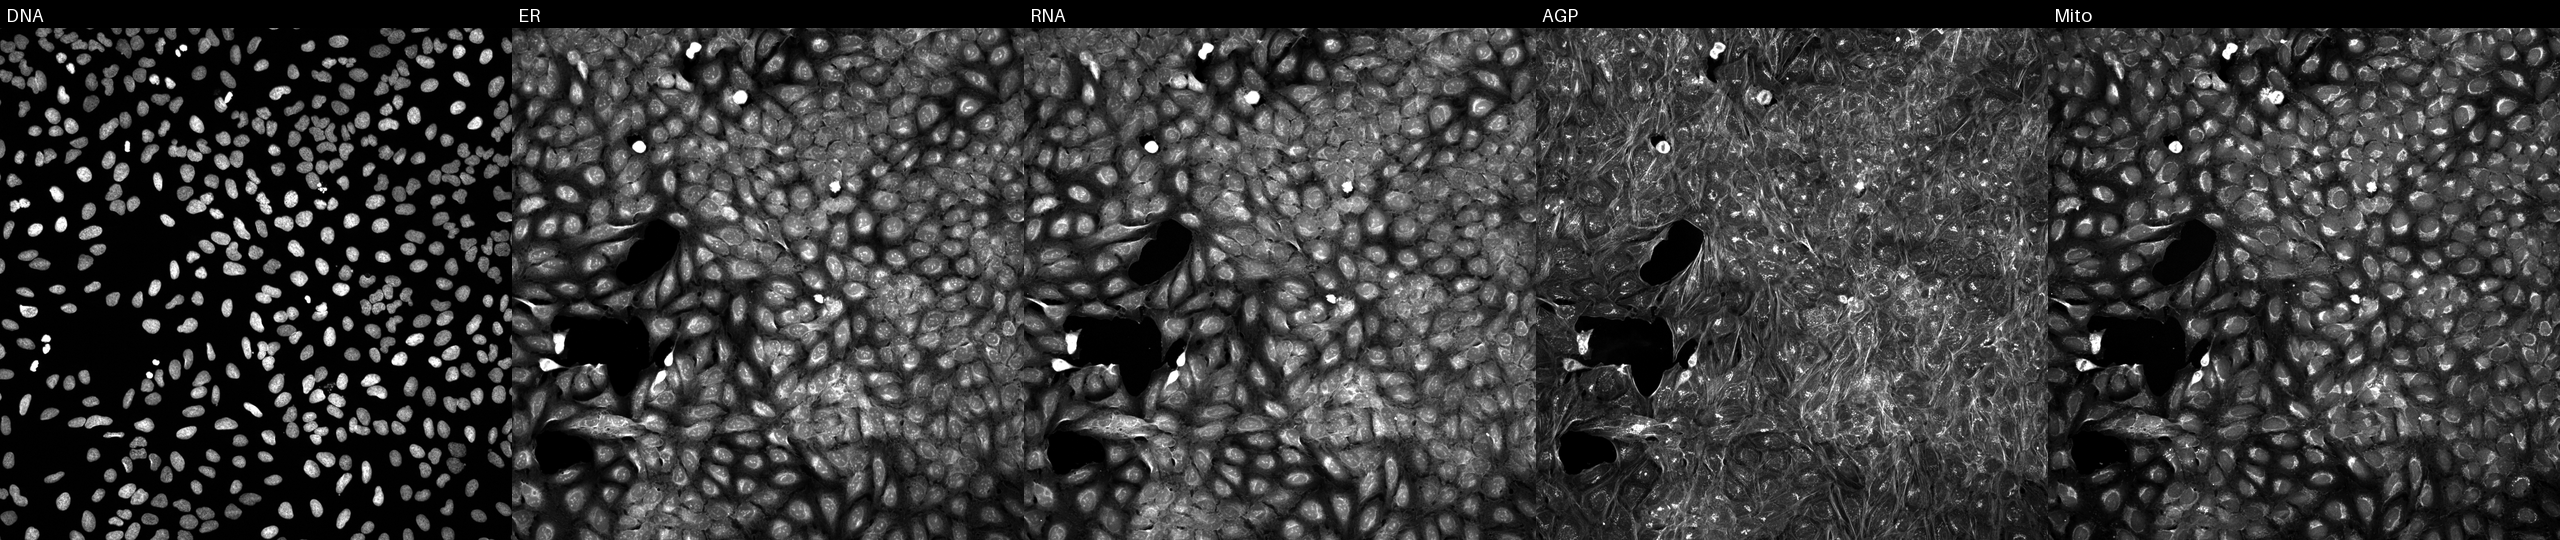
Five-channel Cell Painting image of U2OS cells perturbed with a small-molecule compound (InChIKey JFQUBOYVOWWGRV-UHFFFAOYSA-N) (JUMP id JCP2022_039471). From left to right: DNA (nuclei); ER (endoplasmic reticulum); RNA (nucleoli and cytoplasmic RNA); AGP (actin cytoskeleton, Golgi, and plasma membrane); Mito (mitochondria). Source 5, plate APTJUM105, well P15.